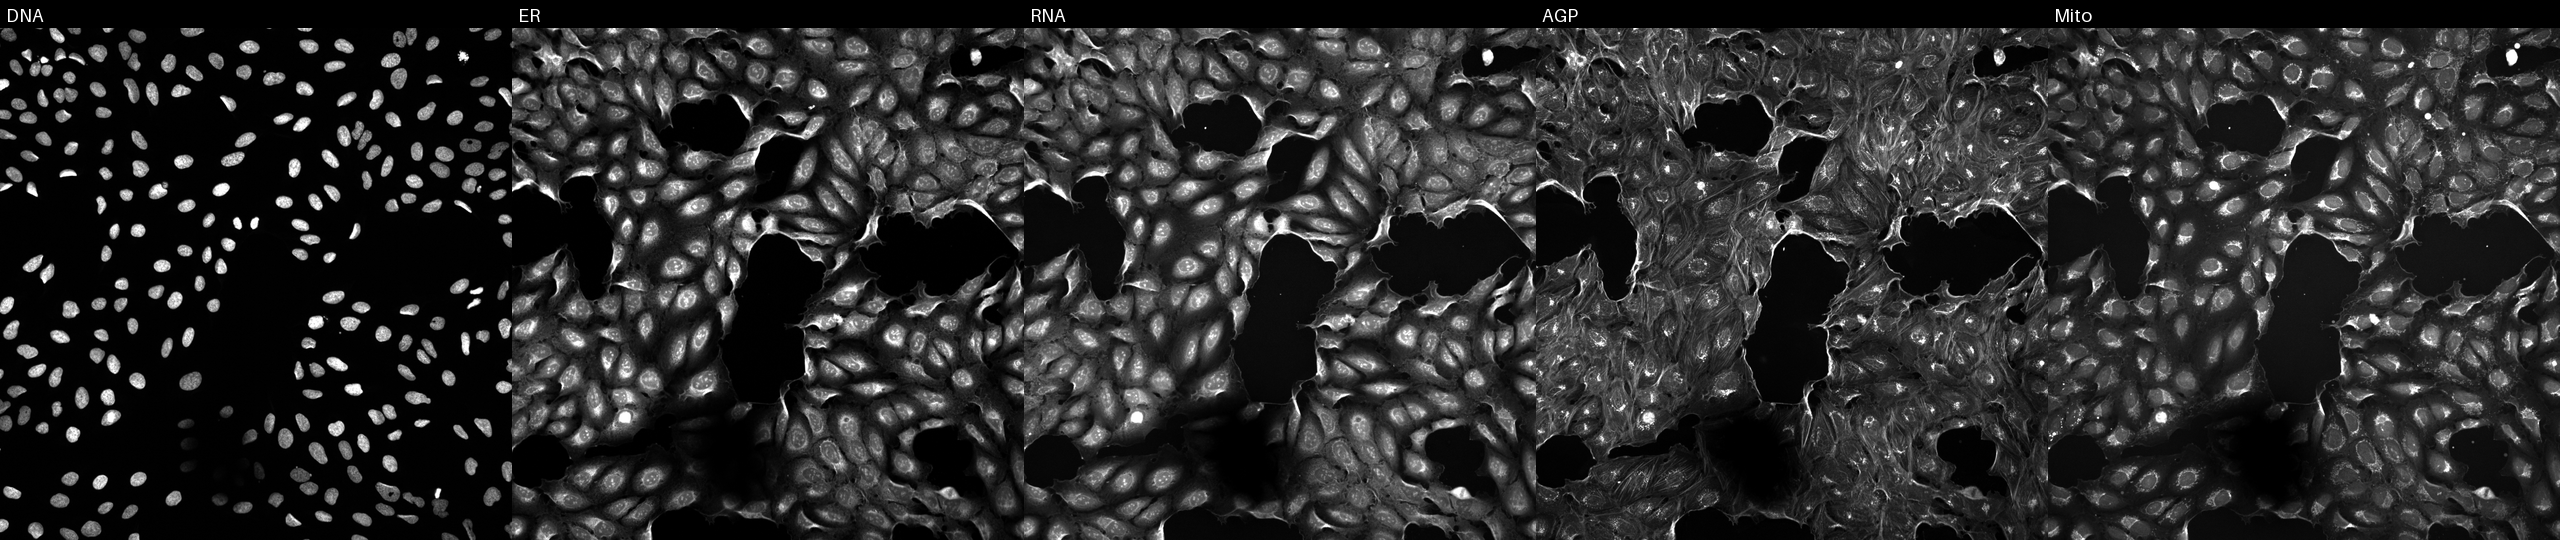
High-content fluorescence microscopy (Cell Painting). Cell line: U2OS. Perturbation: perturbed with a small-molecule compound (InChIKey ALBKMJDFBZVHAK-UHFFFAOYSA-N) [SMILES: CCOC(=O)c1ncc2[nH]c3ccc(OCc4ccccc4)cc3c2c1COC]. Channels (left→right): DNA (nuclei); ER (endoplasmic reticulum); RNA (nucleoli and cytoplasmic RNA); AGP (actin cytoskeleton, Golgi, and plasma membrane); Mito (mitochondria). Source 5, plate ACPJUM051, well N16.